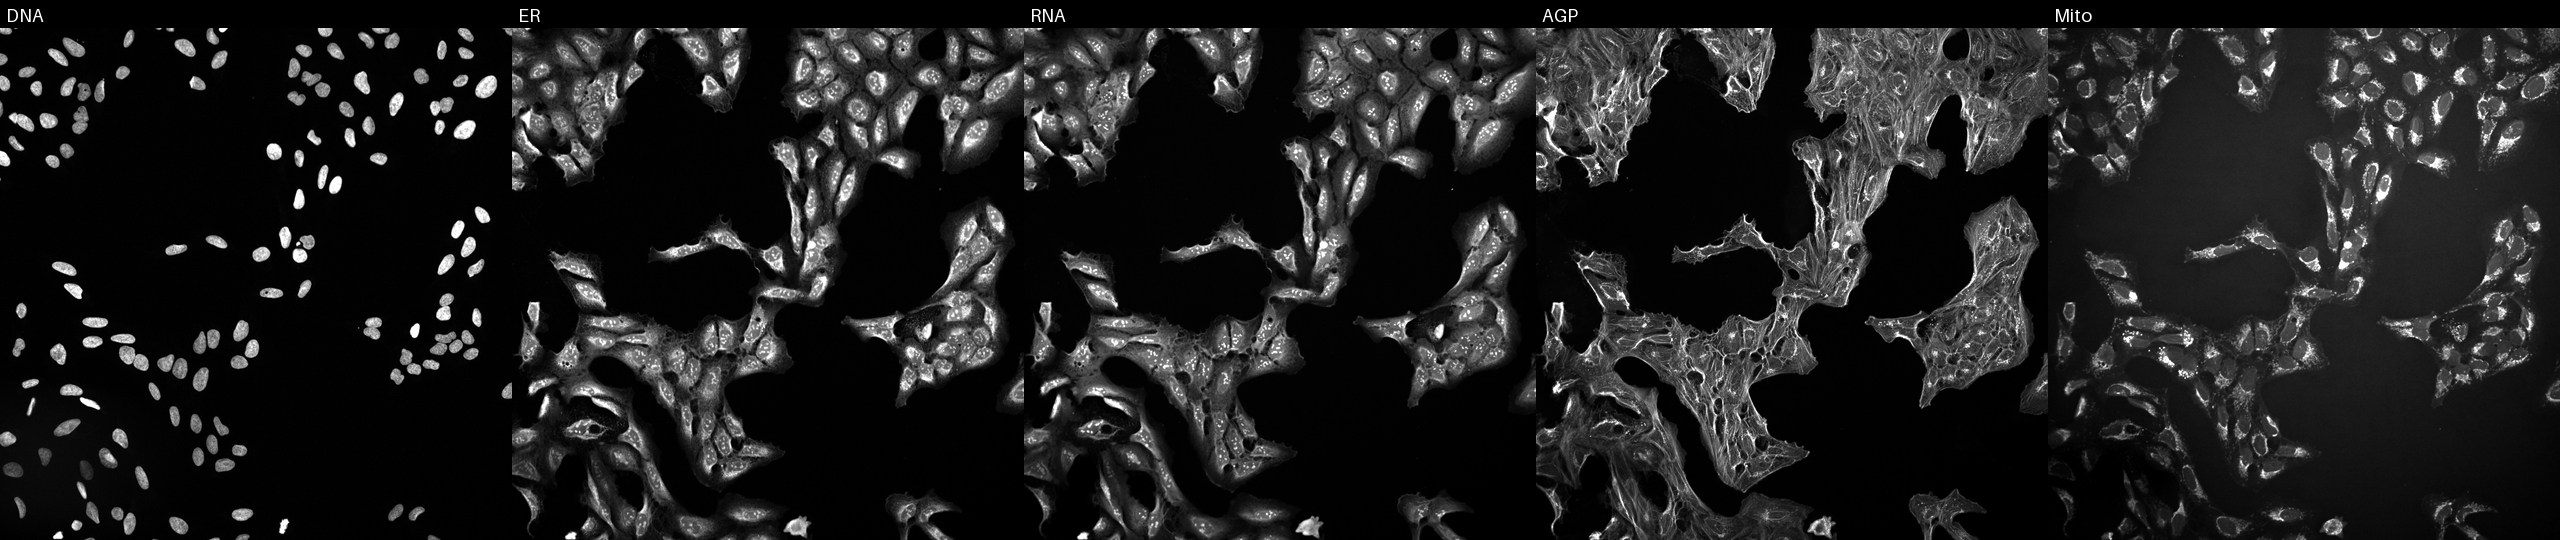
From left to right: Hoechst 33342, concanavalin A, SYTO 14, phalloidin and WGA, MitoTracker. U2OS osteosarcoma cells exposed to a small-molecule compound (InChIKey XRVDGNKRPOAQTN-UHFFFAOYSA-N) (JUMP id JCP2022_105621). Cell Painting assay, JUMP-CP dataset. Source 10, plate Dest210727-153003, well C02.